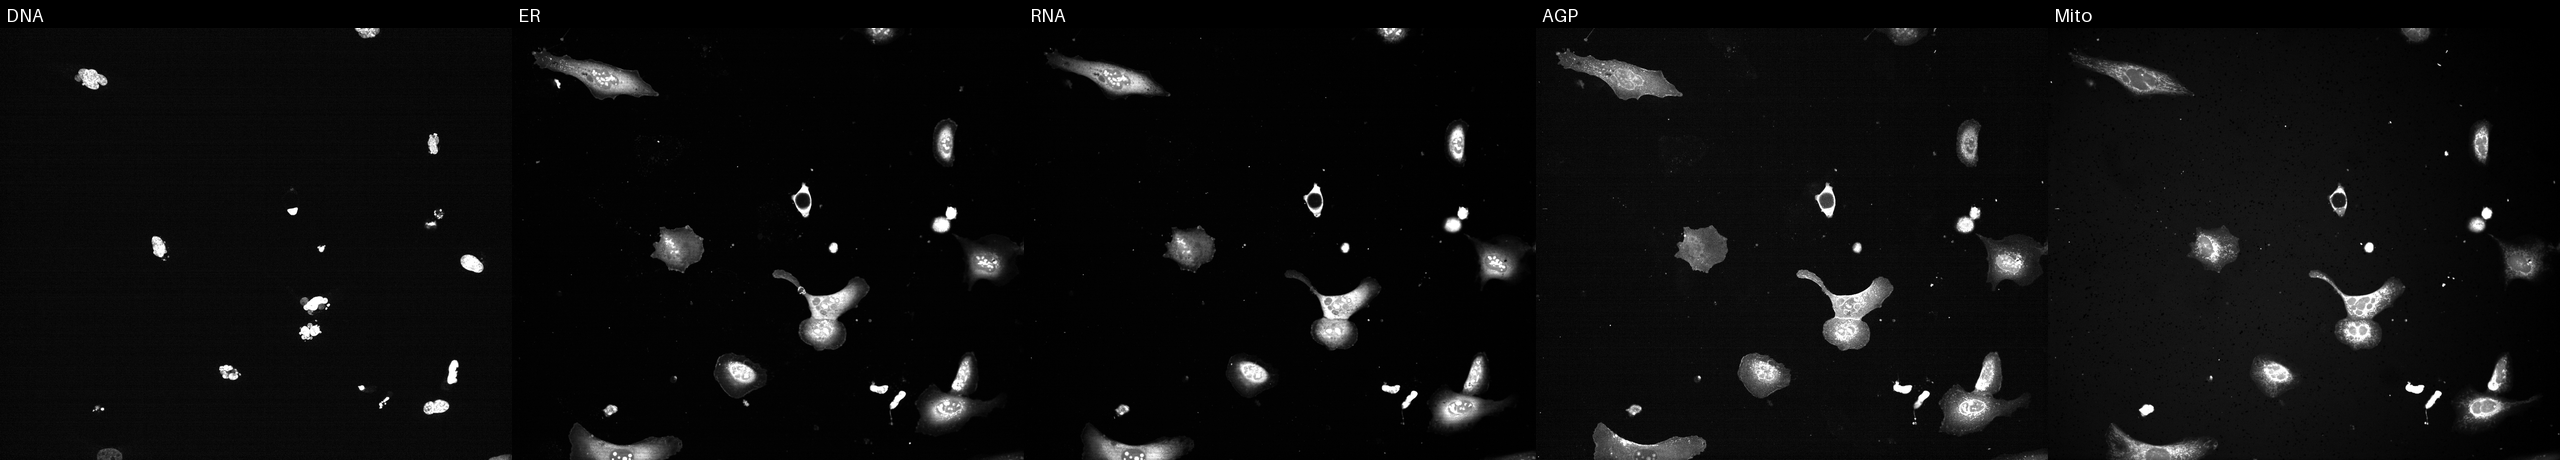
Panels show, left to right, Hoechst 33342, concanavalin A, SYTO 14, phalloidin and WGA, MitoTracker. U2OS osteosarcoma cells with PLK1 knocked out by CRISPR (positive control) (JUMP id JCP2022_805264). Cell Painting assay, JUMP-CP dataset.